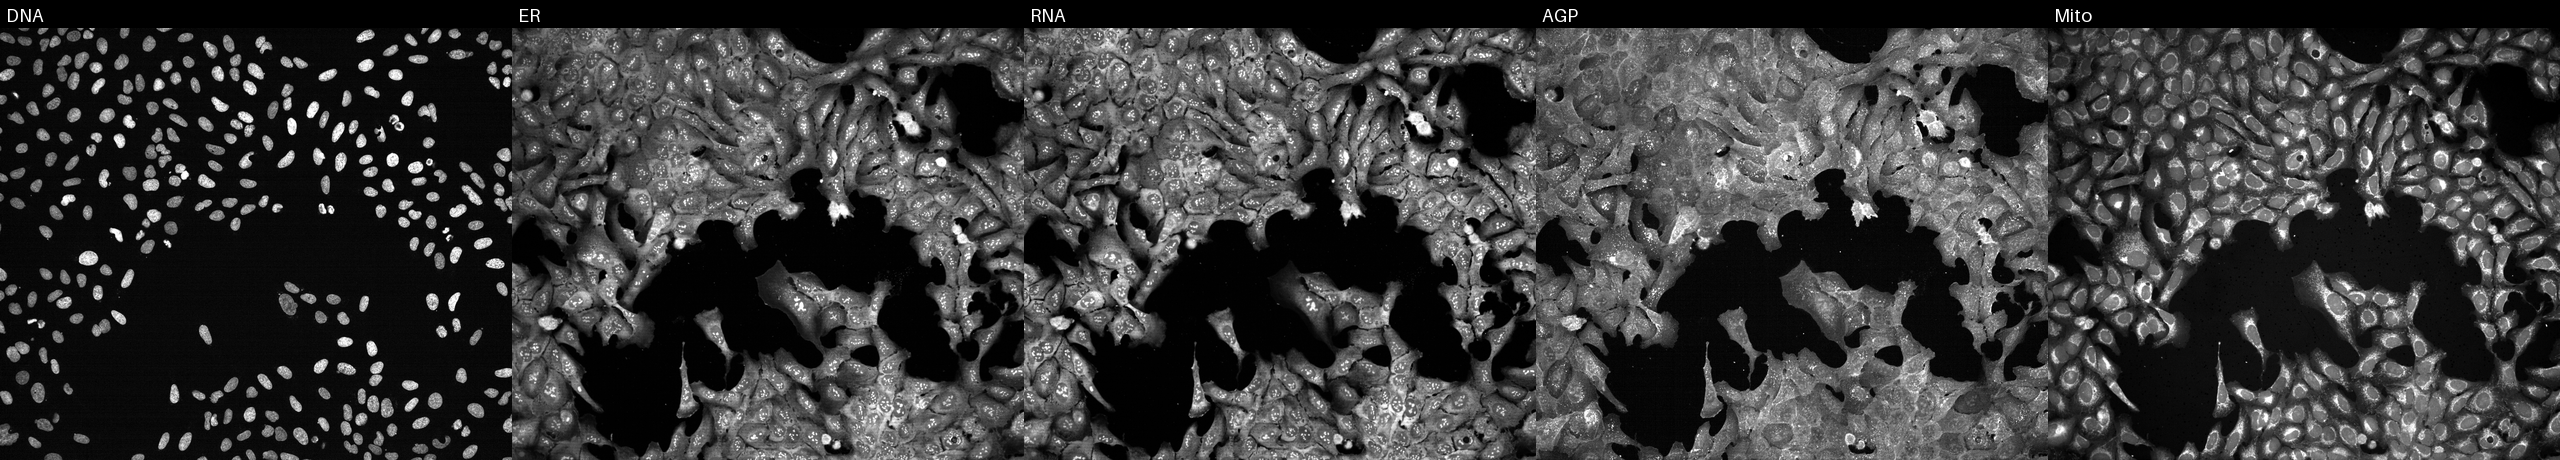
U2OS cells, Cell Painting assay, CRISPR-edited to disrupt CD302 (JUMP id JCP2022_801154). The five panels, left to right, show Hoechst 33342, concanavalin A, SYTO 14, phalloidin and WGA, MitoTracker. Each panel is percentile-stretched 16-bit fluorescence.